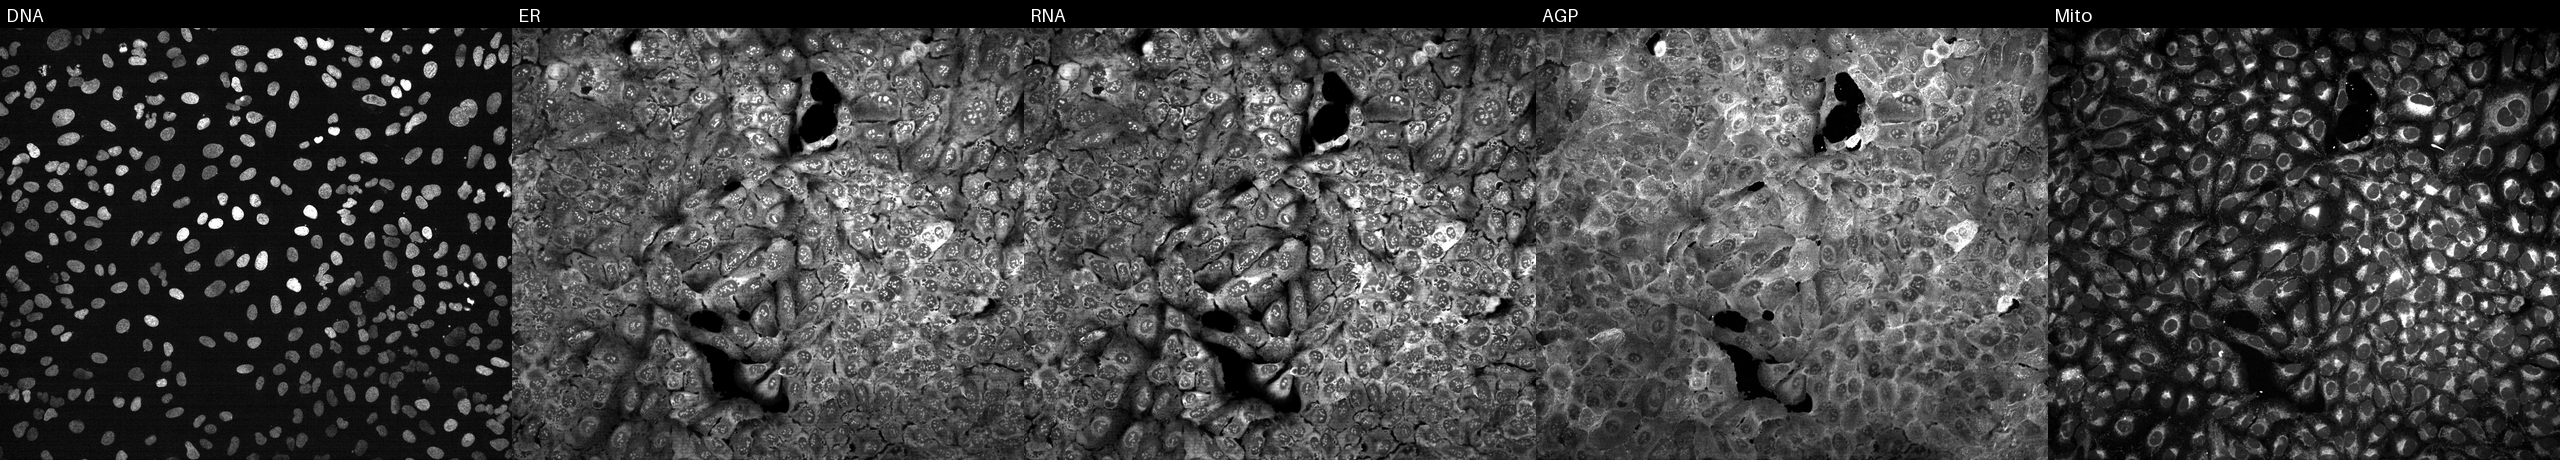
Five-channel Cell Painting image of U2OS cells with SPATA5L1 knocked out by CRISPR (JUMP id JCP2022_806729). The five panels, left to right, show DNA, ER, RNA, AGP, and Mito. Source 13, plate CP-CC9-R3-01, well A16.